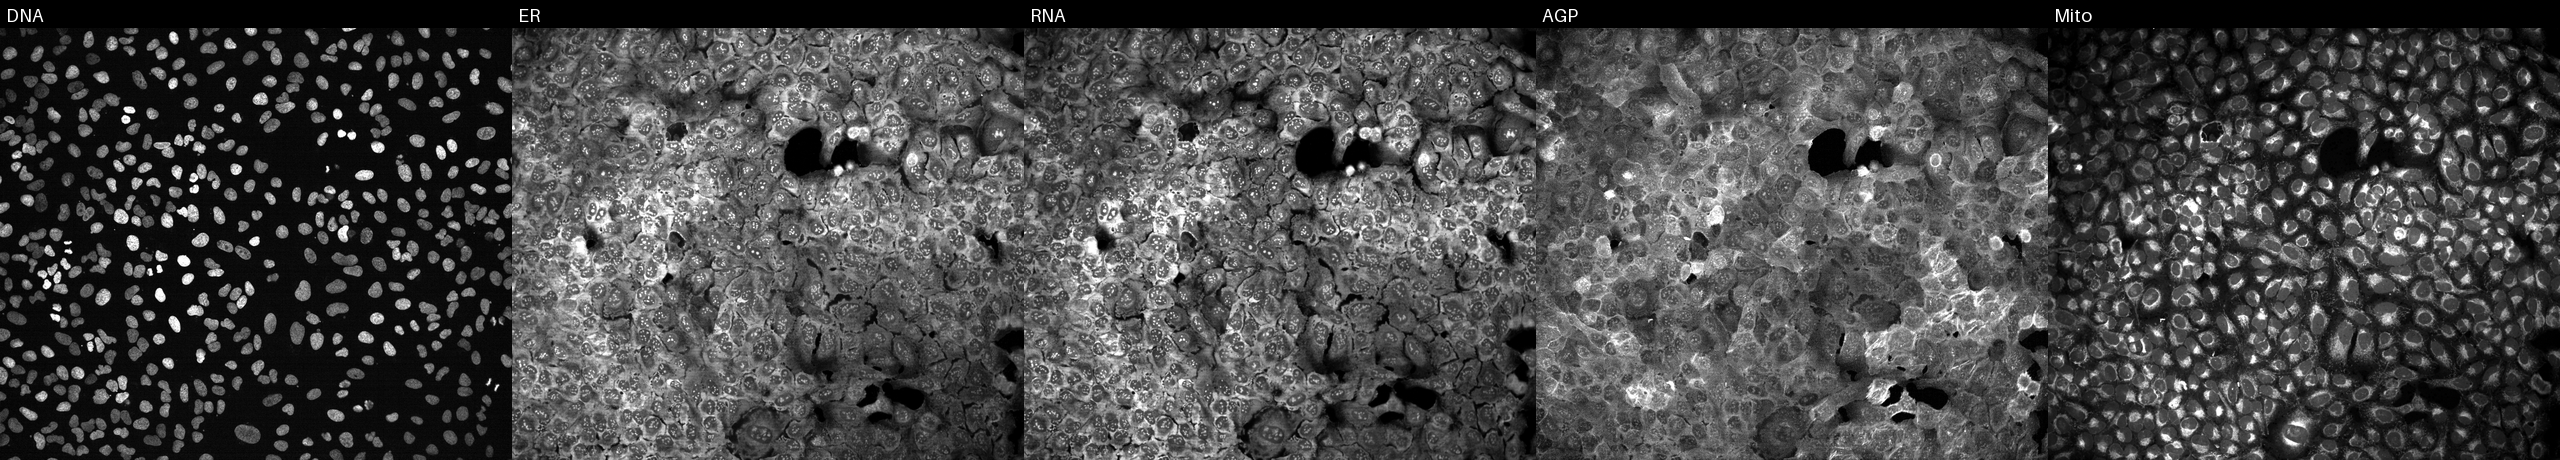
The five panels, left to right, show DNA (nuclei); ER (endoplasmic reticulum); RNA (nucleoli and cytoplasmic RNA); AGP (actin cytoskeleton, Golgi, and plasma membrane); Mito (mitochondria). U2OS osteosarcoma cells with MGAT4C knocked out by CRISPR. Cell Painting assay, JUMP-CP dataset.